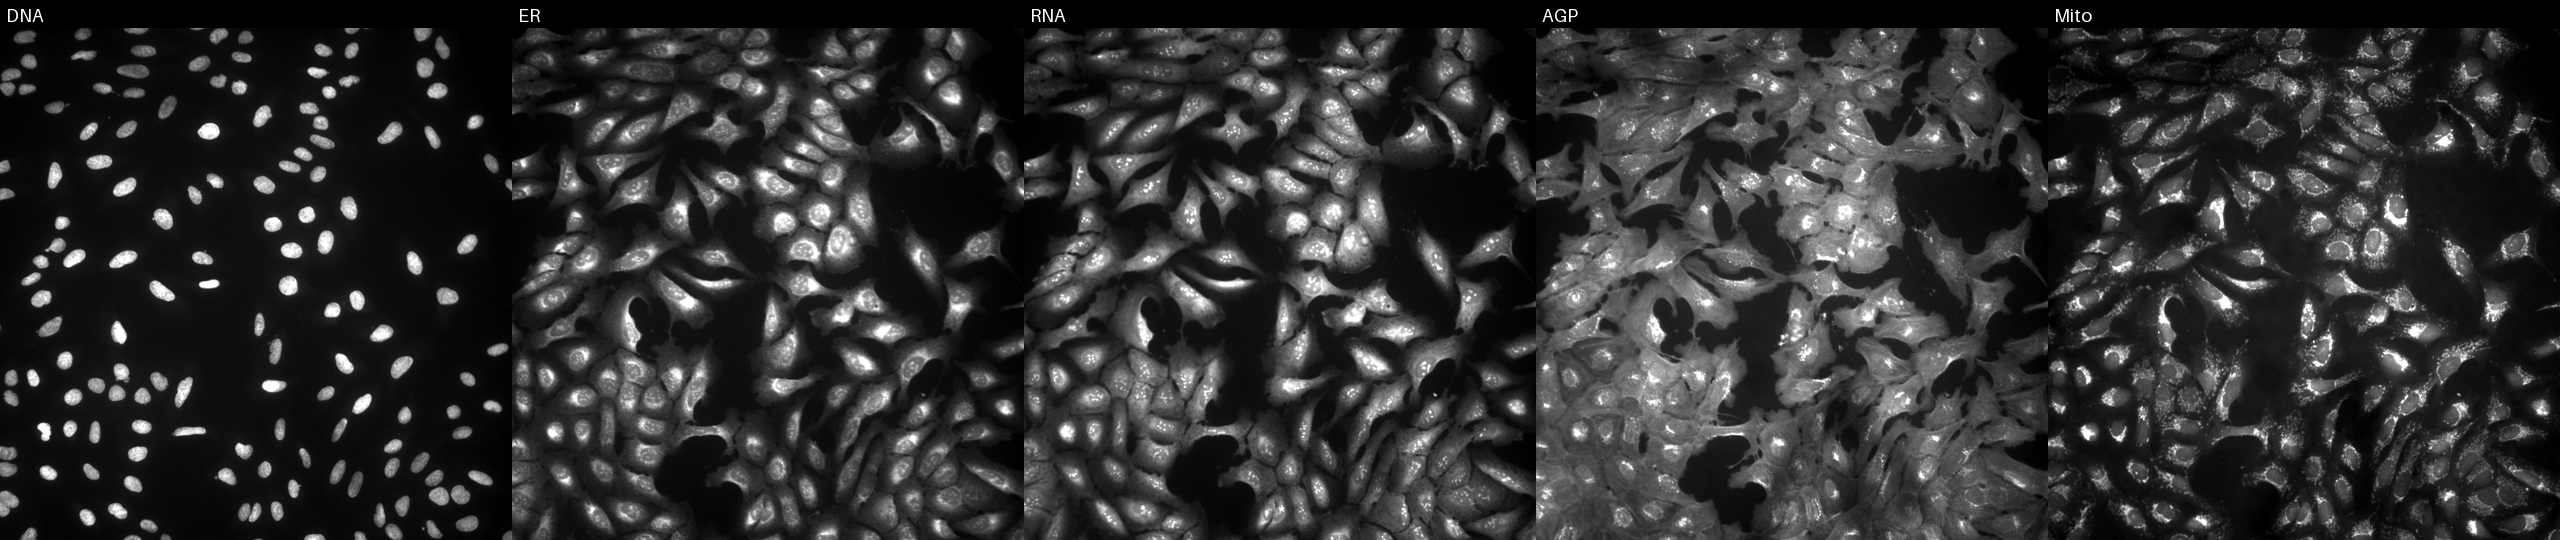
JUMP Cell Painting — ORF plate. U2OS cells exposed to the positive-control compound quinidine (JUMP id JCP2022_050797). The five panels, left to right, show DNA (nuclei); ER (endoplasmic reticulum); RNA (nucleoli and cytoplasmic RNA); AGP (actin cytoskeleton, Golgi, and plasma membrane); Mito (mitochondria). Source 4, plate BR00123506, well P23.